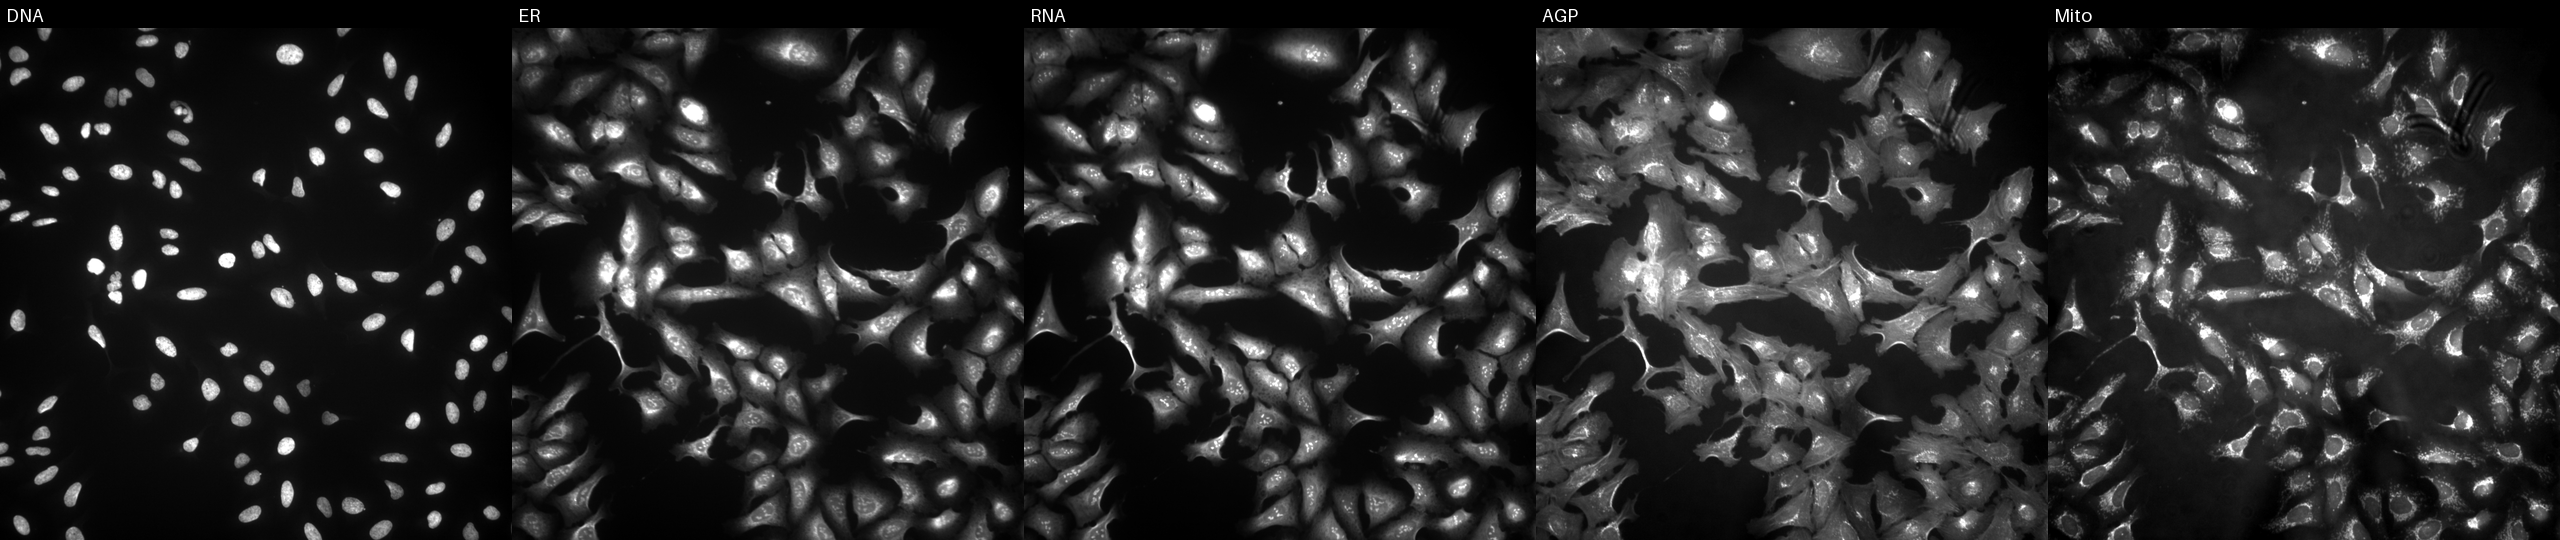
U2OS cells, Cell Painting assay, transduced with an ORF construct for RNF170 (JUMP id JCP2022_909556). The five panels, left to right, show Hoechst 33342, concanavalin A, SYTO 14, phalloidin and WGA, MitoTracker. Each panel is percentile-stretched 16-bit fluorescence.